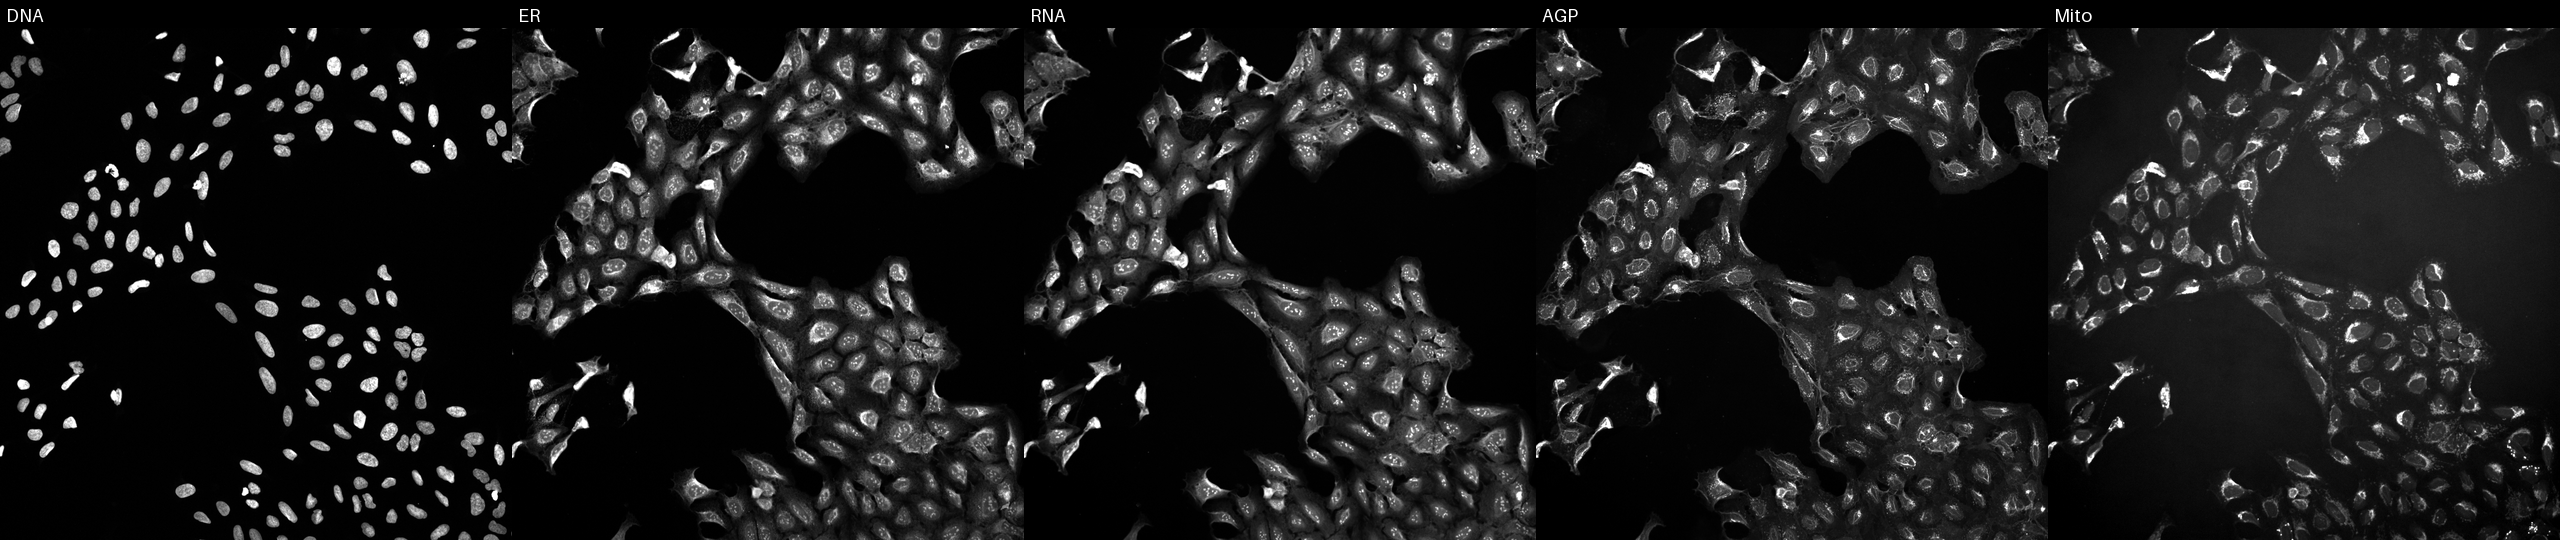
High-content fluorescence microscopy (Cell Painting). Cell line: U2OS. Perturbation: perturbed with a small-molecule compound (InChIKey SBDNJUWAMKYJOX-UHFFFAOYSA-N). Panels show, left to right, DNA (nuclei); ER (endoplasmic reticulum); RNA (nucleoli and cytoplasmic RNA); AGP (actin cytoskeleton, Golgi, and plasma membrane); Mito (mitochondria). Source 10, plate Dest210803-153958, well L02.